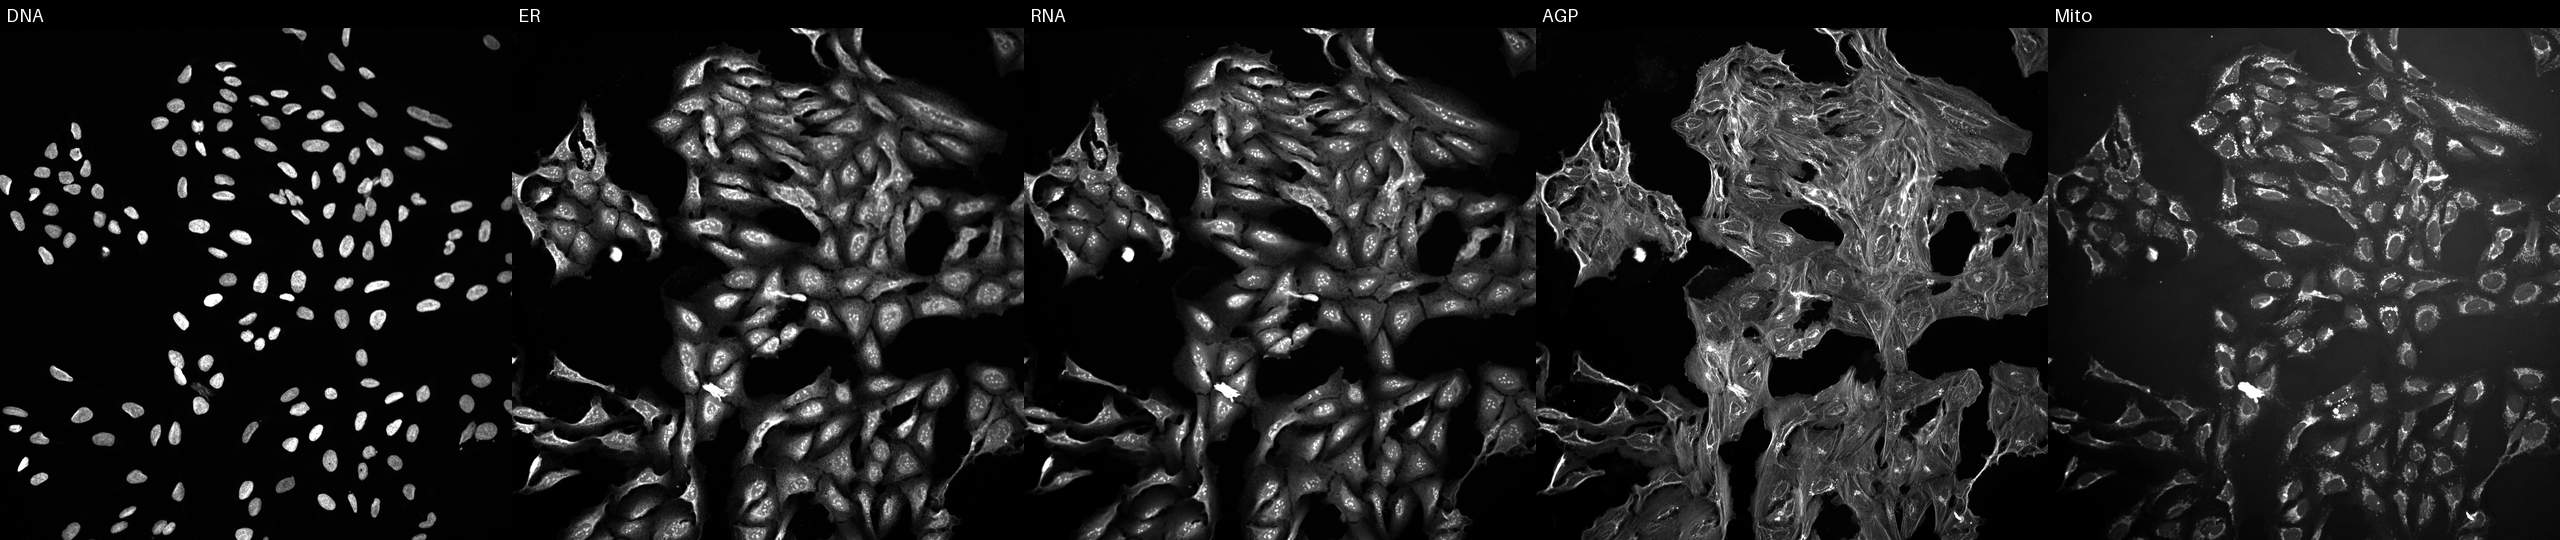
From left to right: DNA, ER, RNA, AGP, and Mito. U2OS osteosarcoma cells exposed to a small-molecule compound (InChIKey XQYASZNUFDVMFH-UHFFFAOYSA-N) [SMILES: CC1CN(Cc2ccc(F)cc2)CCN1C(=O)COc1ccc(Cl)cc1NC(N)=O]. Cell Painting assay, JUMP-CP dataset. Source 10, plate Dest210726-160150, well C01.